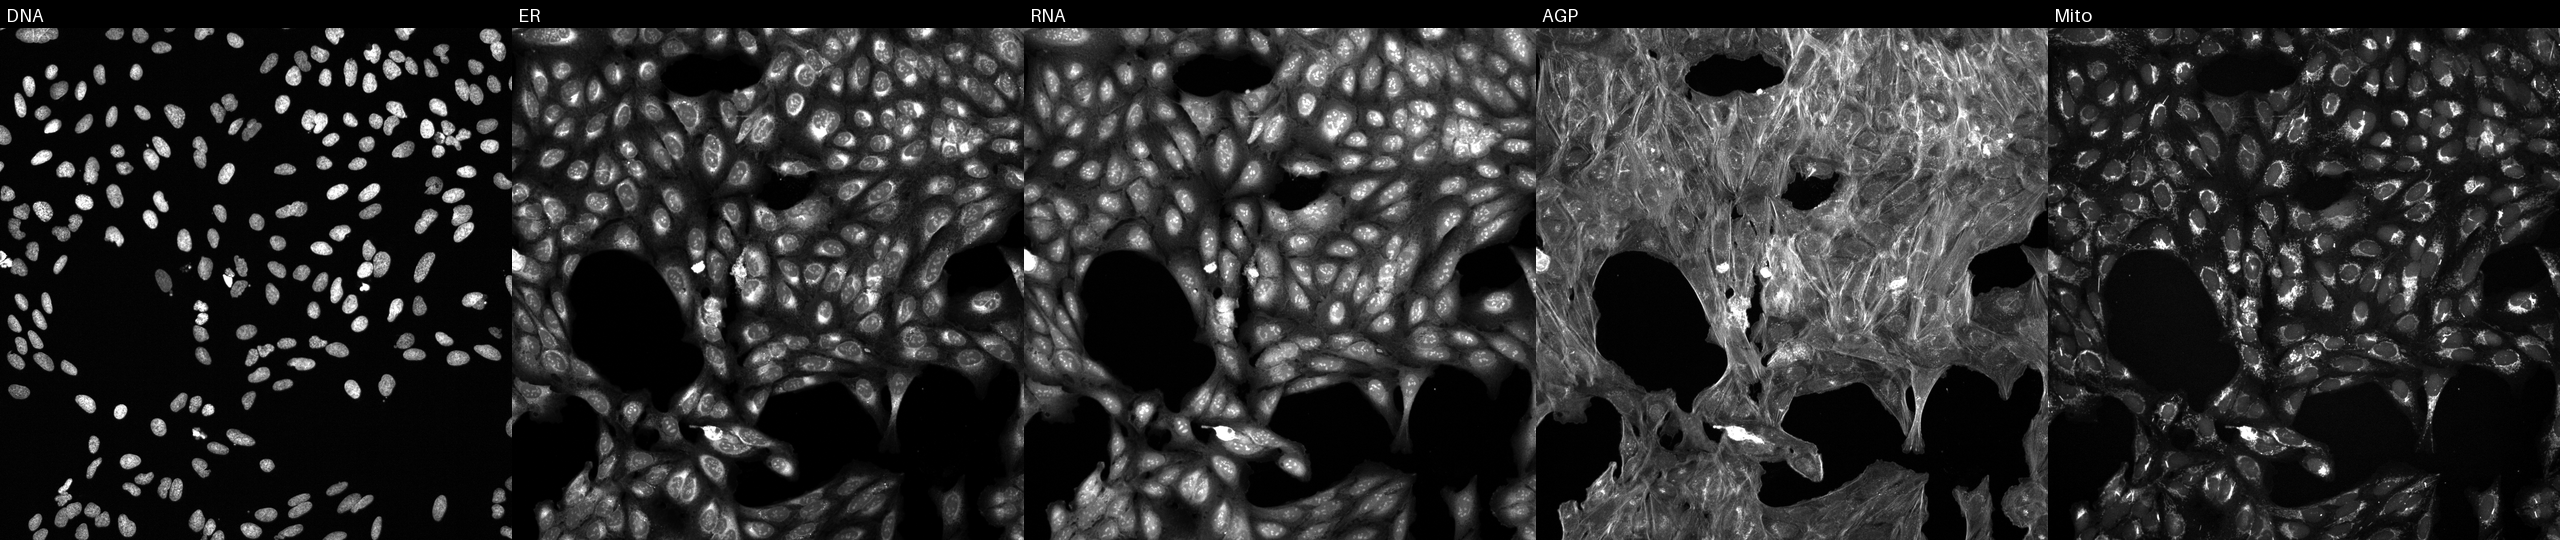
High-content fluorescence microscopy (Cell Painting). Cell line: U2OS. Perturbation: exposed to a small-molecule compound. The five panels, left to right, show Hoechst 33342, concanavalin A, SYTO 14, phalloidin and WGA, MitoTracker. Source 6, plate 110000293083, well A20.